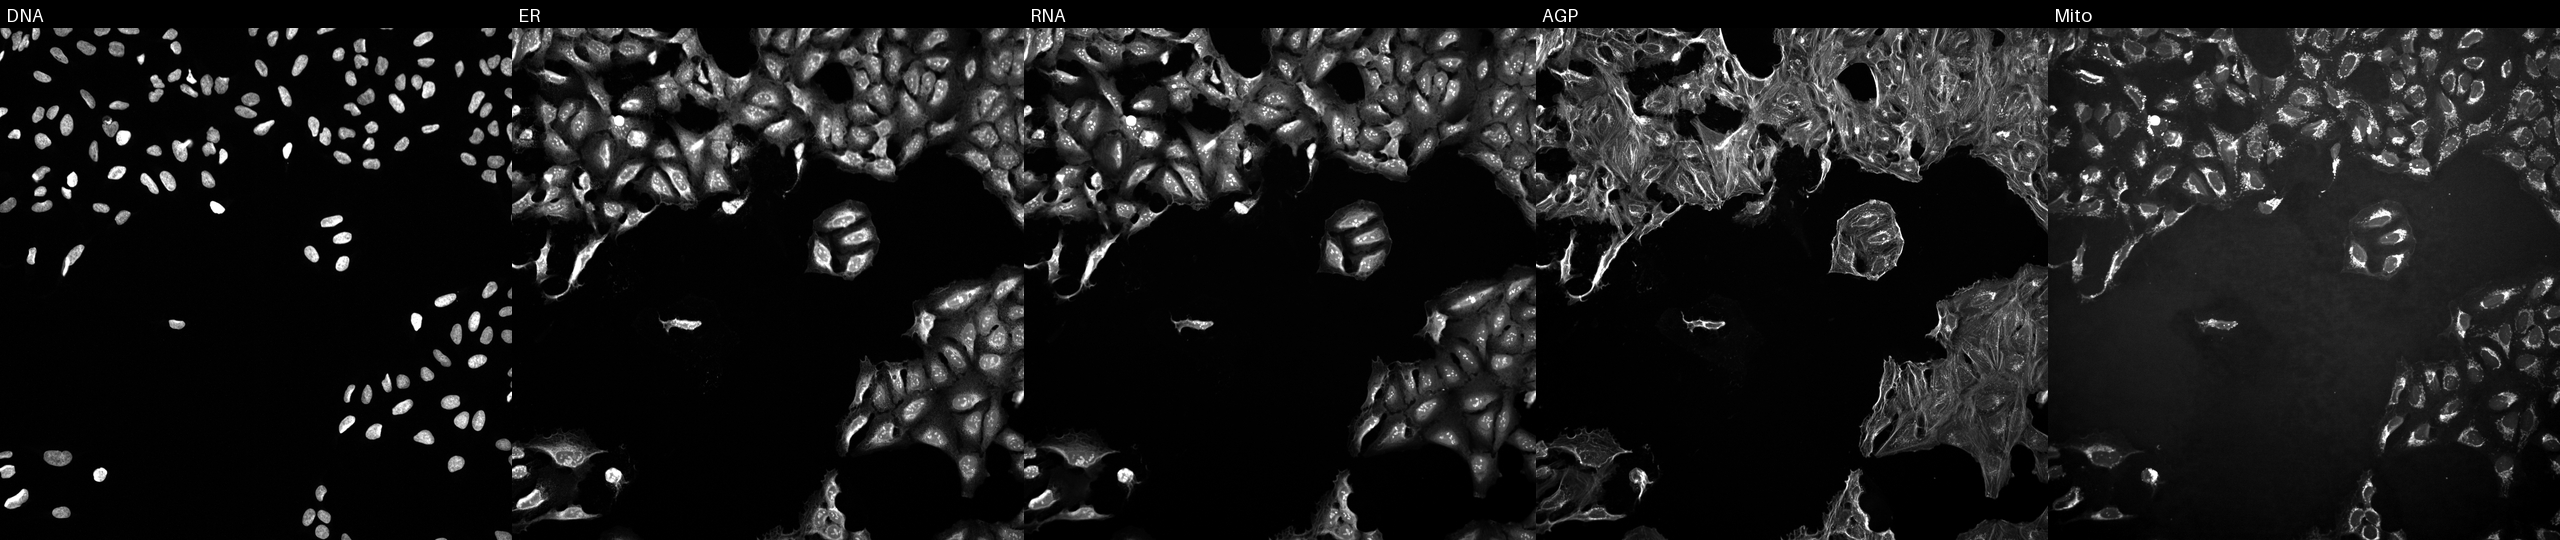
JUMP Cell Painting — TARGET2 plate. U2OS cells exposed to a small-molecule compound (InChIKey PIMZUZSSNYHVCU-UHFFFAOYSA-N). Channels (left→right): DNA (nuclei); ER (endoplasmic reticulum); RNA (nucleoli and cytoplasmic RNA); AGP (actin cytoskeleton, Golgi, and plasma membrane); Mito (mitochondria).